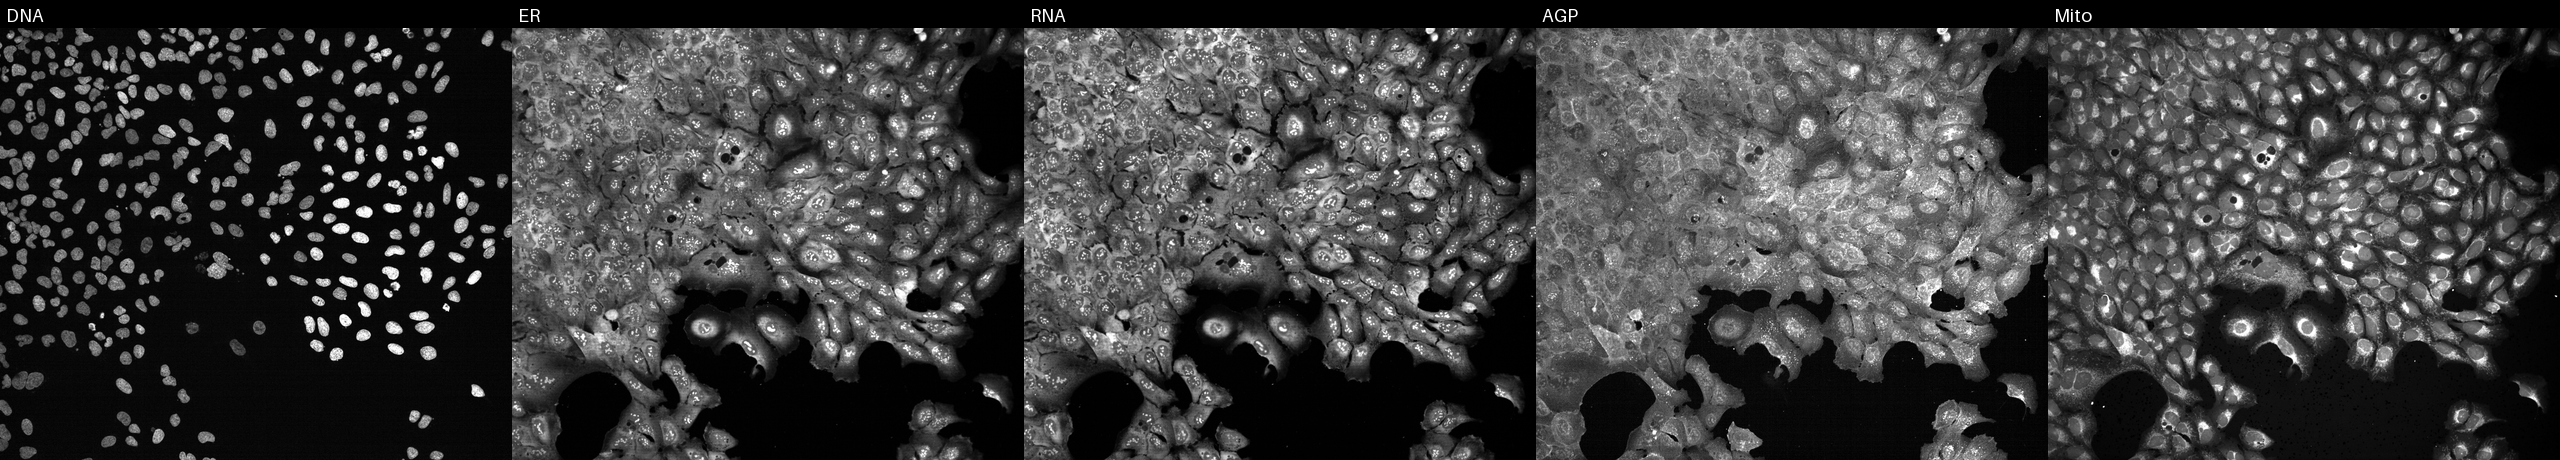
High-content fluorescence microscopy (Cell Painting). Cell line: U2OS. Perturbation: with RAB6A knocked out by CRISPR (JUMP id JCP2022_805783). Channels (left→right): DNA, ER, RNA, AGP, and Mito. Source 13, plate CP-CC9-R5-01, well L06.